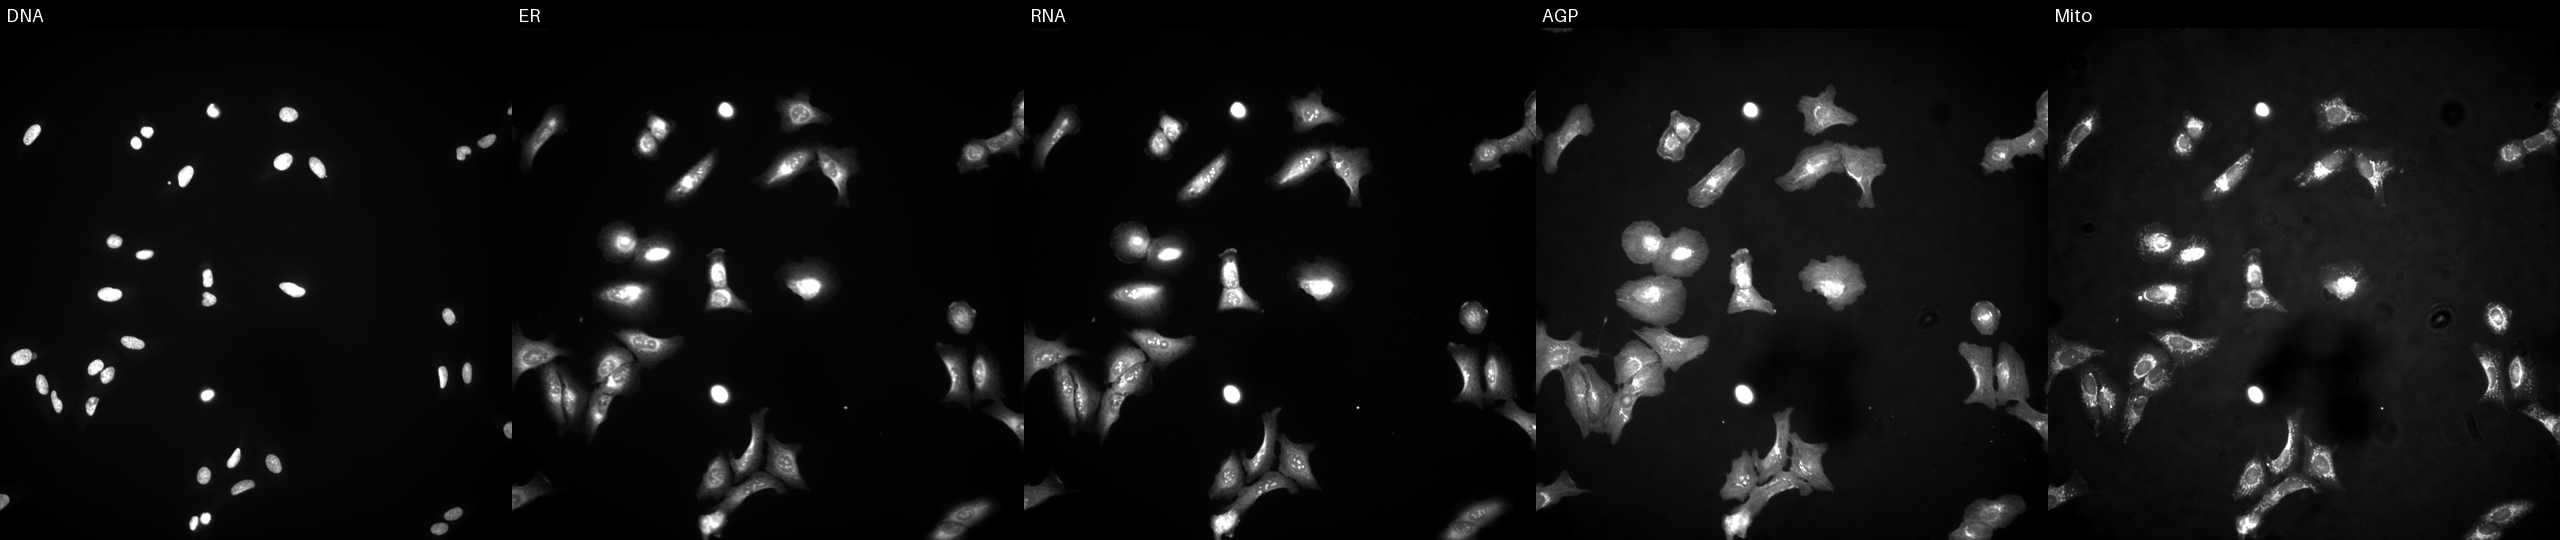
This image strip shows the five Cell Painting channels for a single field of U2OS cells with PRSS1 overexpressed (ORF) (JUMP id JCP2022_910310). Channels (left→right): DNA, ER, RNA, AGP, and Mito. Source 4, plate BR00124790, well L11.